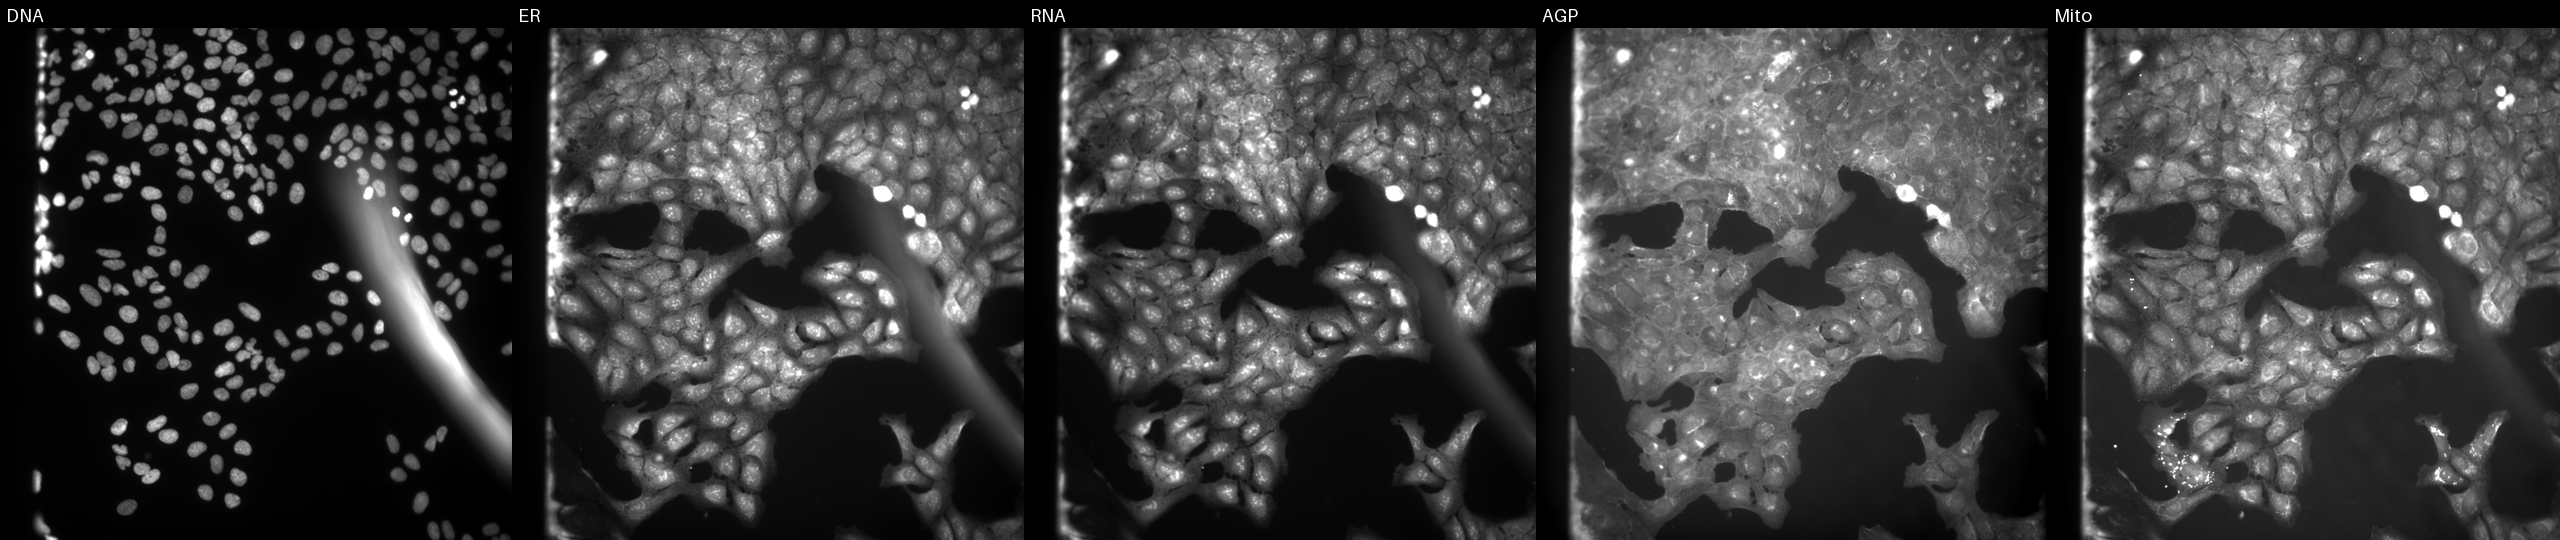
Five-channel Cell Painting image of U2OS cells exposed to a small-molecule compound (InChIKey YRMXMJDXXJCTQG-UHFFFAOYSA-N) [SMILES: Cc1ccc(S(=O)(=O)NCCCCCC(=O)N=c2[nH]ccs2)cc1] (JUMP id JCP2022_110355). From left to right: Hoechst 33342, concanavalin A, SYTO 14, phalloidin and WGA, MitoTracker.